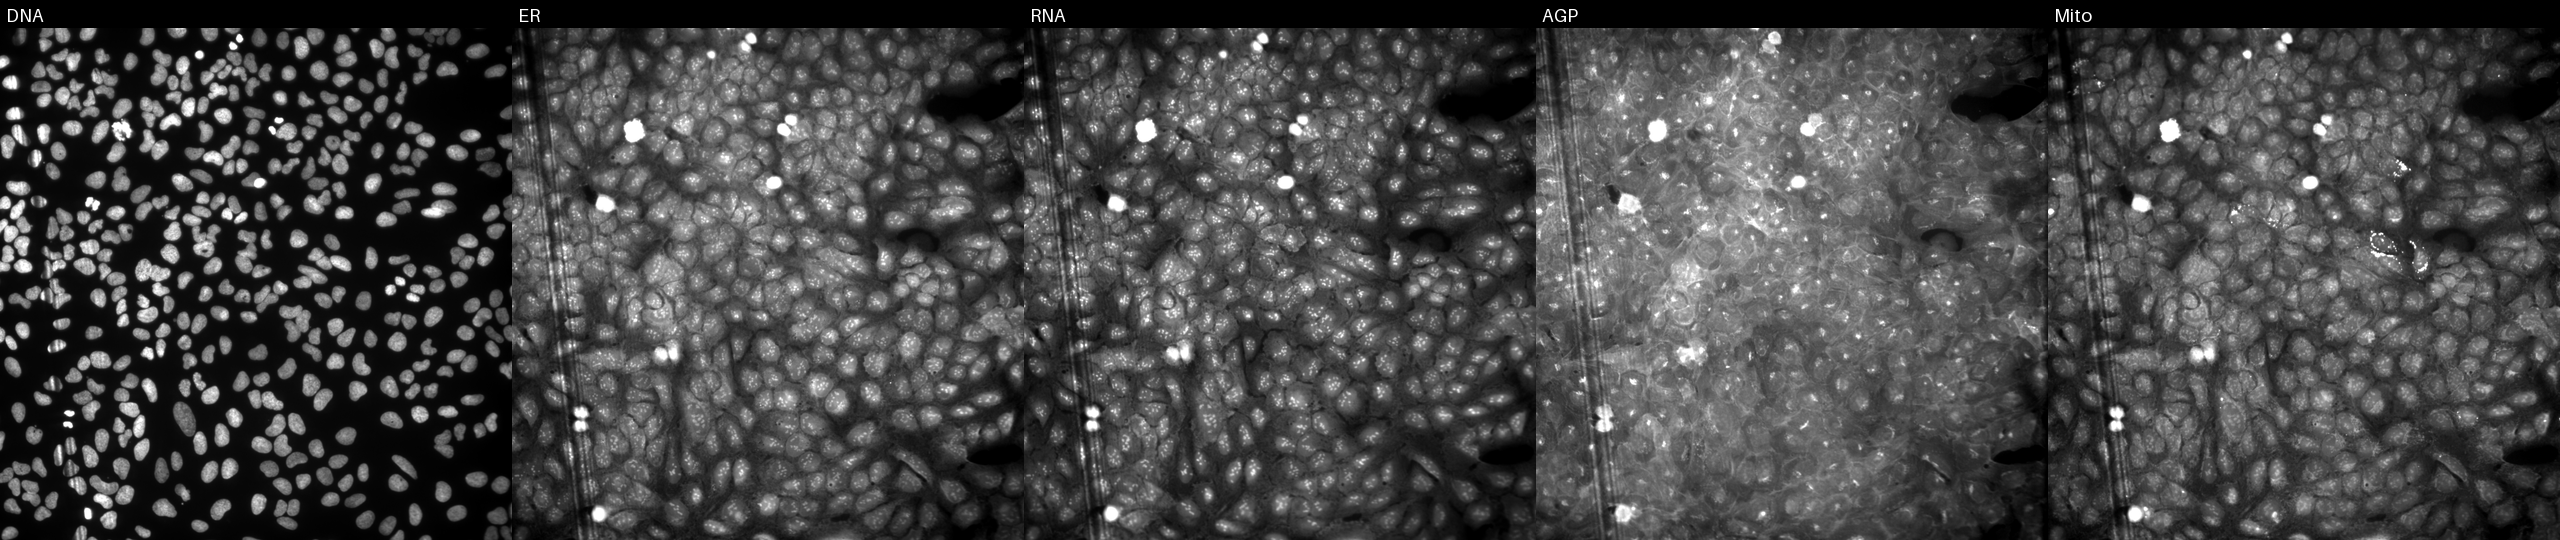
This image strip shows the five Cell Painting channels for a single field of U2OS cells perturbed with a small-molecule compound (InChIKey RSCCCXCKVDOYPW-UHFFFAOYSA-N). Channels (left→right): DNA, ER, RNA, AGP, and Mito.